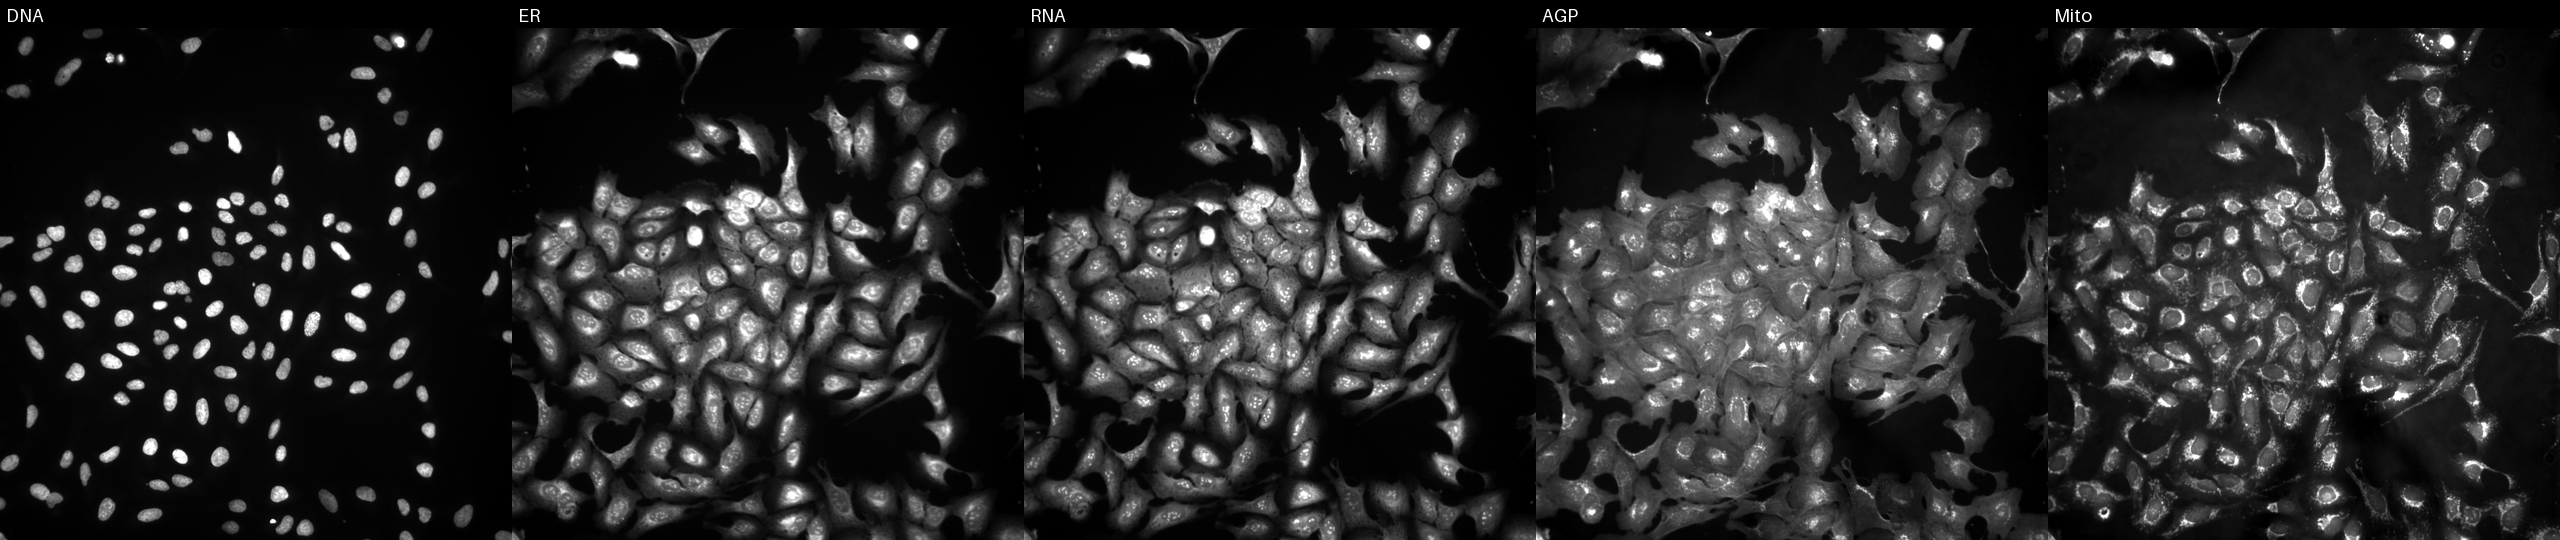
JUMP Cell Painting — ORF plate. U2OS cells with TRIM72 overexpressed (ORF) (JUMP id JCP2022_912774). Channels (left→right): Hoechst 33342, concanavalin A, SYTO 14, phalloidin and WGA, MitoTracker.